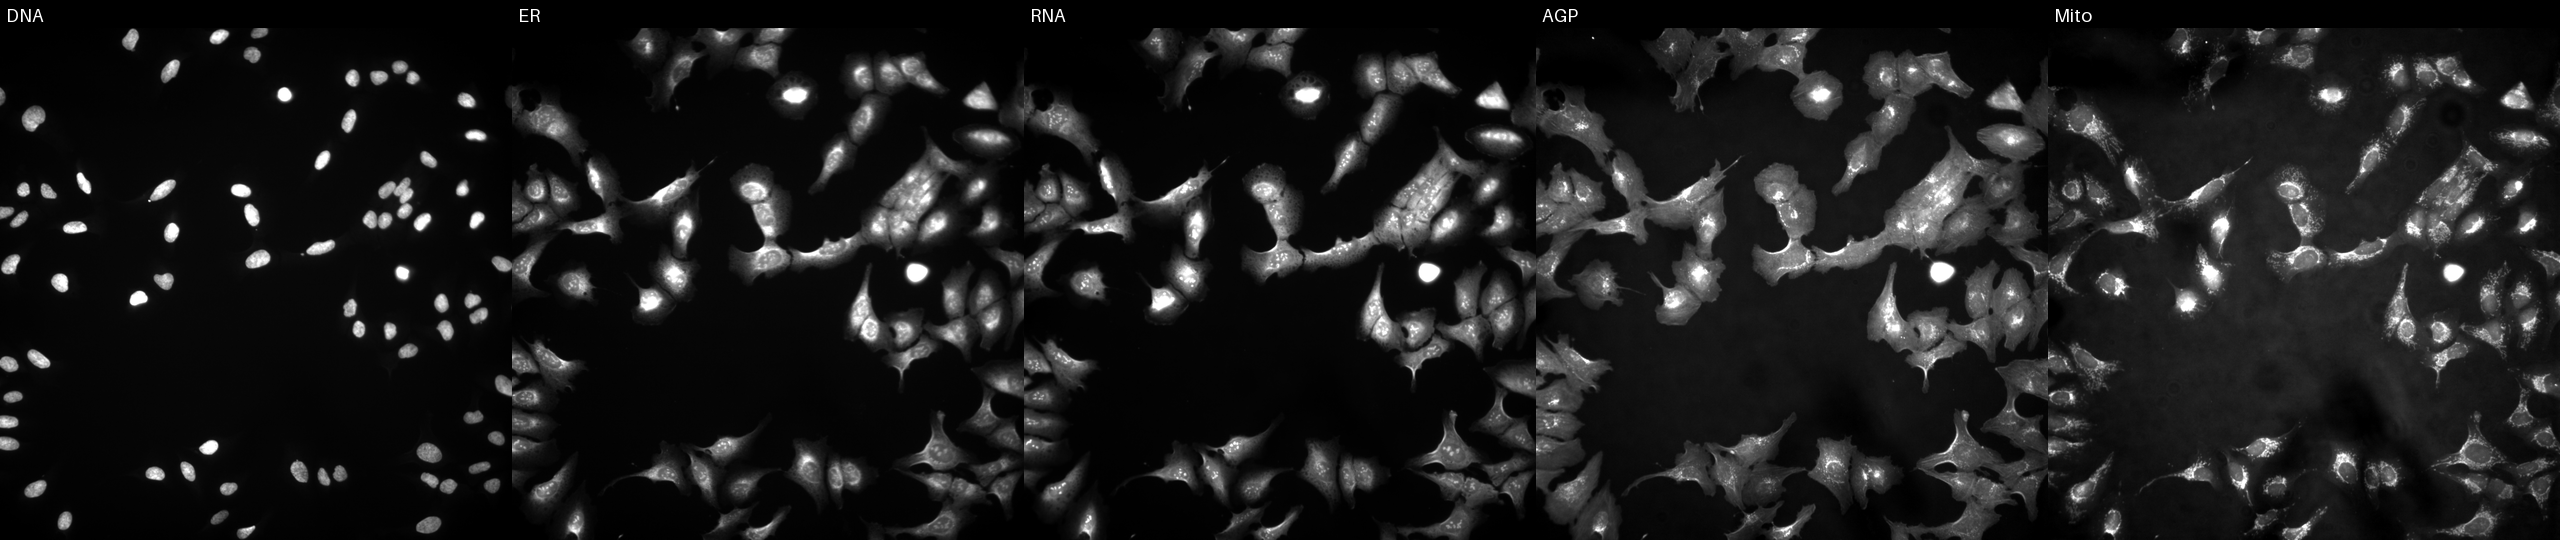
This image strip shows the five Cell Painting channels for a single field of U2OS cells overexpressing TCF19 via ORF transduction (JUMP id JCP2022_906586). From left to right: DNA (nuclei); ER (endoplasmic reticulum); RNA (nucleoli and cytoplasmic RNA); AGP (actin cytoskeleton, Golgi, and plasma membrane); Mito (mitochondria).